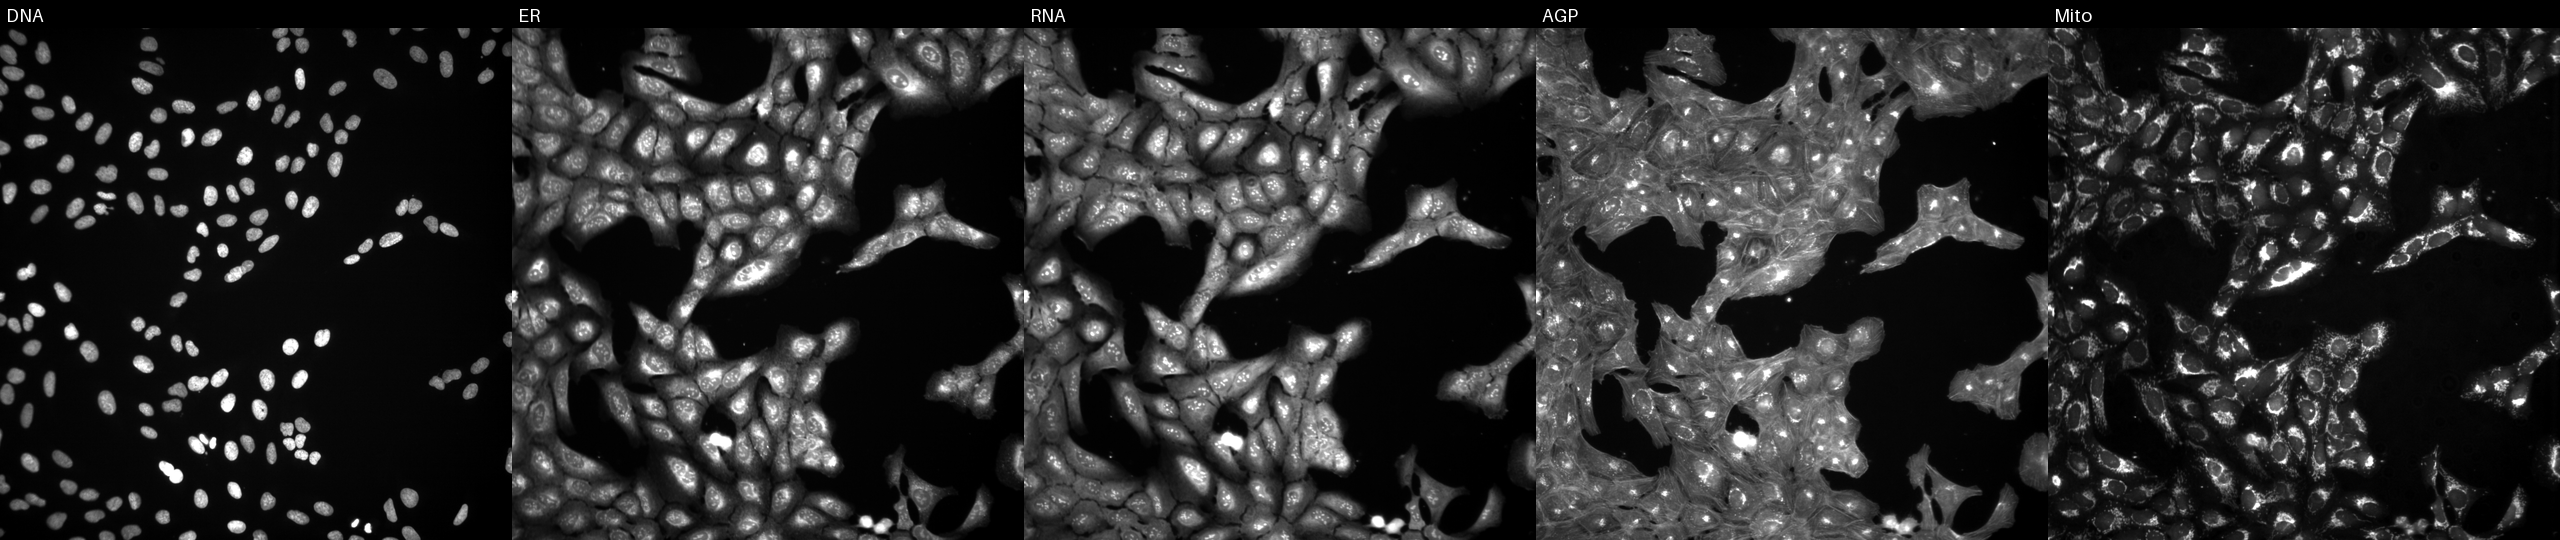
Panels show, left to right, DNA (nuclei); ER (endoplasmic reticulum); RNA (nucleoli and cytoplasmic RNA); AGP (actin cytoskeleton, Golgi, and plasma membrane); Mito (mitochondria). U2OS osteosarcoma cells treated with aloxistatin (positive-control compound). Cell Painting assay, JUMP-CP dataset. Source 3, plate BR5867a3, well I01.